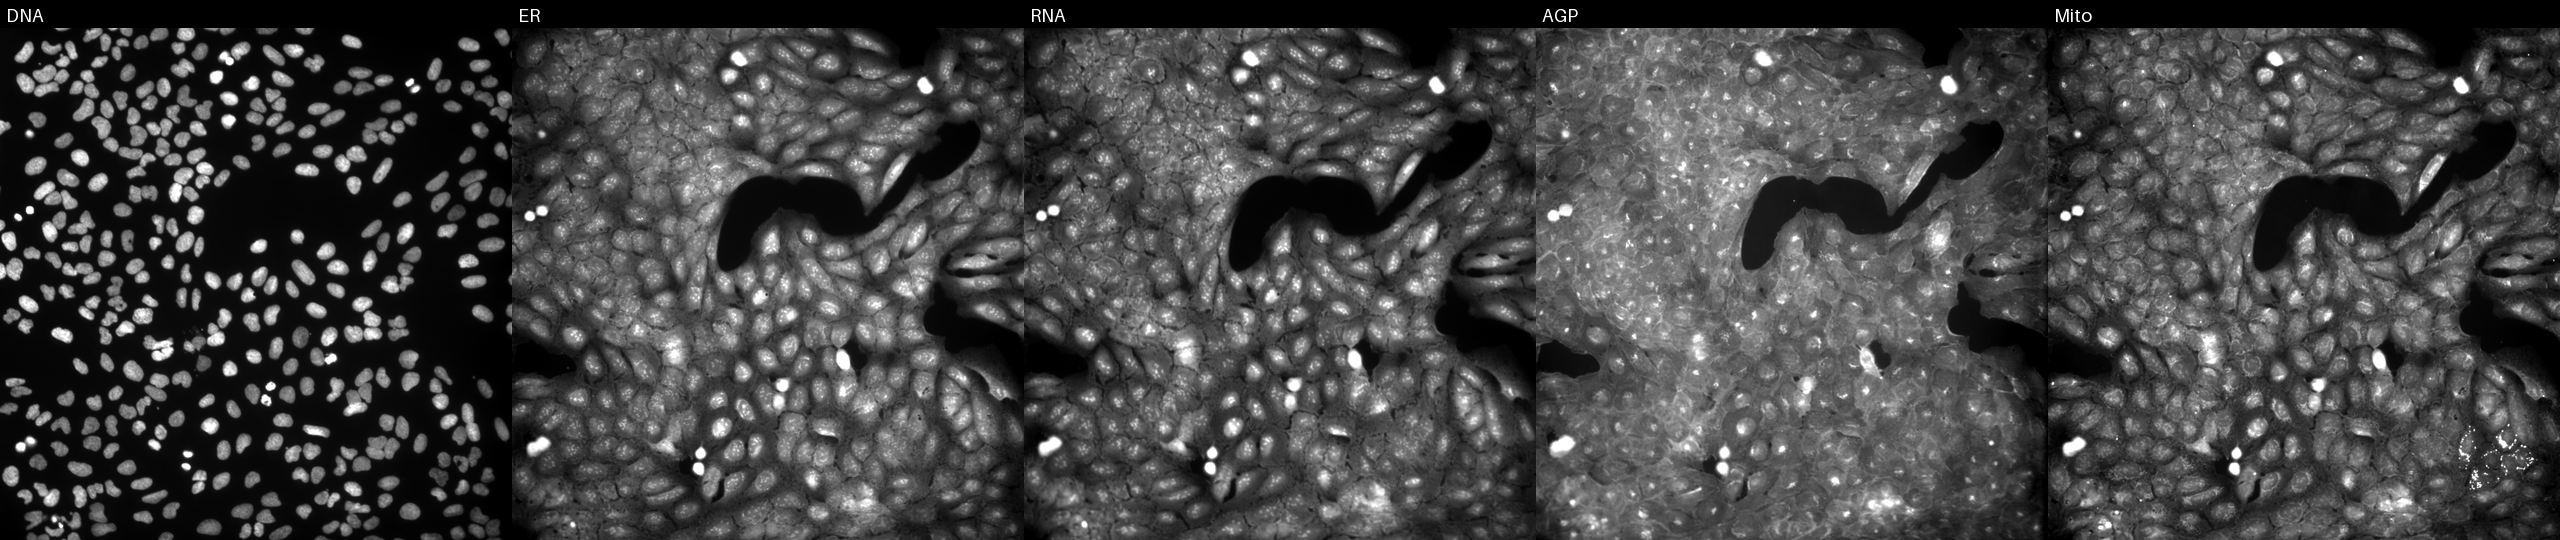
High-content fluorescence microscopy (Cell Painting). Cell line: U2OS. Perturbation: treated with DMSO vehicle only (negative control). Panels show, left to right, DNA (nuclei); ER (endoplasmic reticulum); RNA (nucleoli and cytoplasmic RNA); AGP (actin cytoskeleton, Golgi, and plasma membrane); Mito (mitochondria).